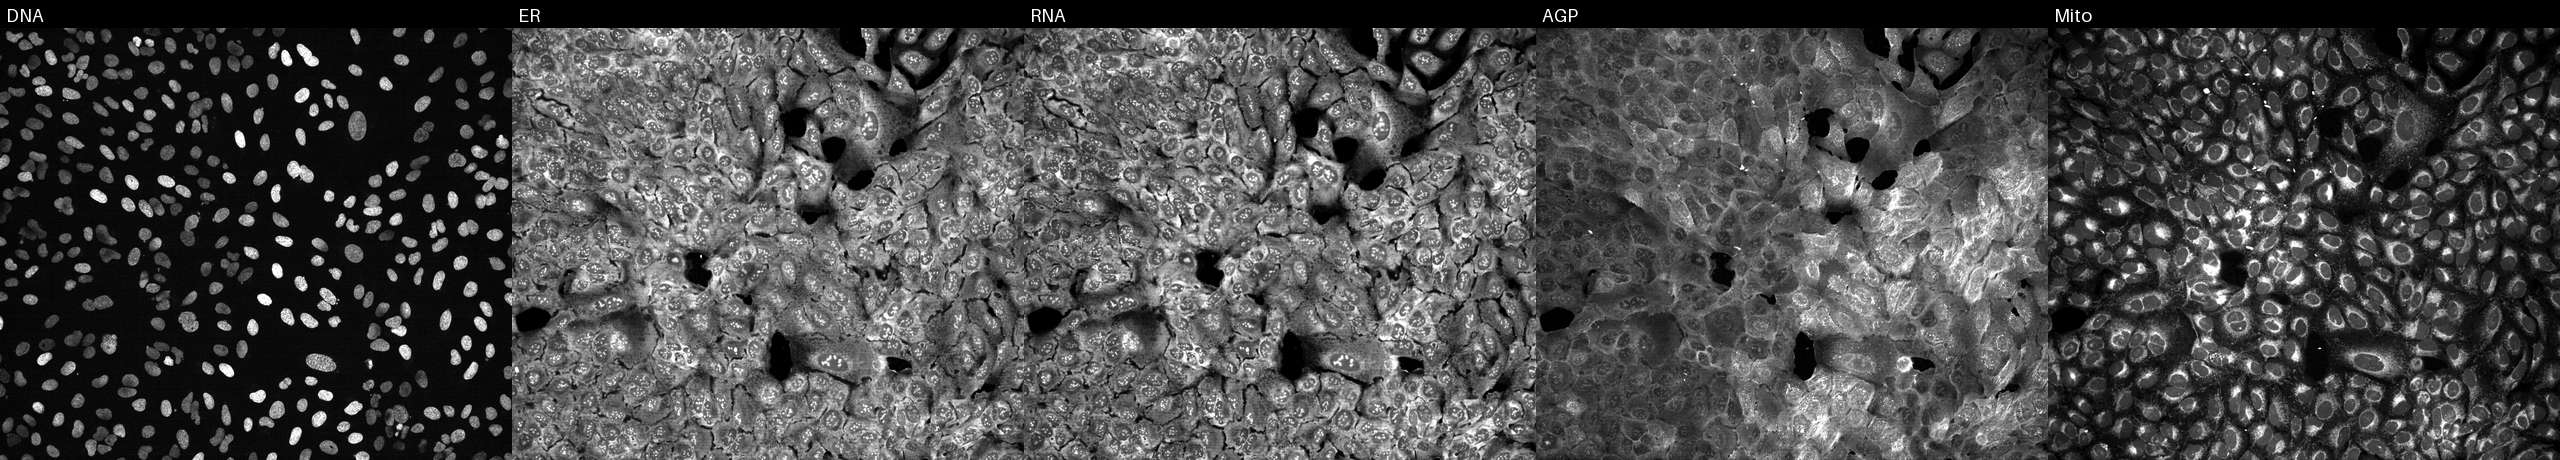
High-content fluorescence microscopy (Cell Painting). Cell line: U2OS. Perturbation: following CRISPR knockout of CNTFR (JUMP id JCP2022_801425). The five panels, left to right, show DNA (nuclei); ER (endoplasmic reticulum); RNA (nucleoli and cytoplasmic RNA); AGP (actin cytoskeleton, Golgi, and plasma membrane); Mito (mitochondria).